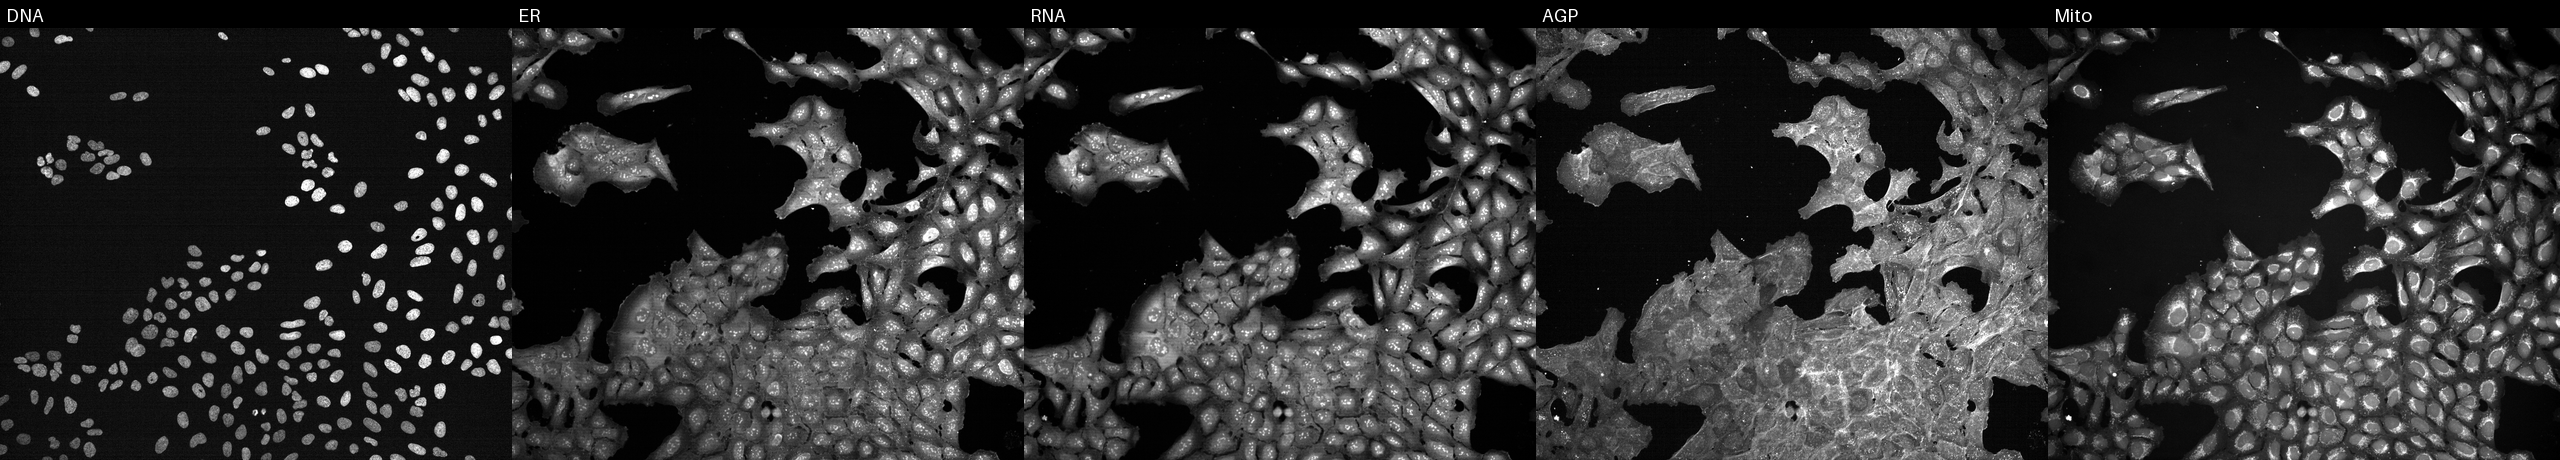
JUMP Cell Painting — TARGET2 plate. U2OS cells exposed to a small-molecule compound [SMILES: NS(=O)(=O)c1ccc(C(=O)O)cc1] (JUMP id JCP2022_088224). Panels show, left to right, DNA (nuclei); ER (endoplasmic reticulum); RNA (nucleoli and cytoplasmic RNA); AGP (actin cytoskeleton, Golgi, and plasma membrane); Mito (mitochondria).